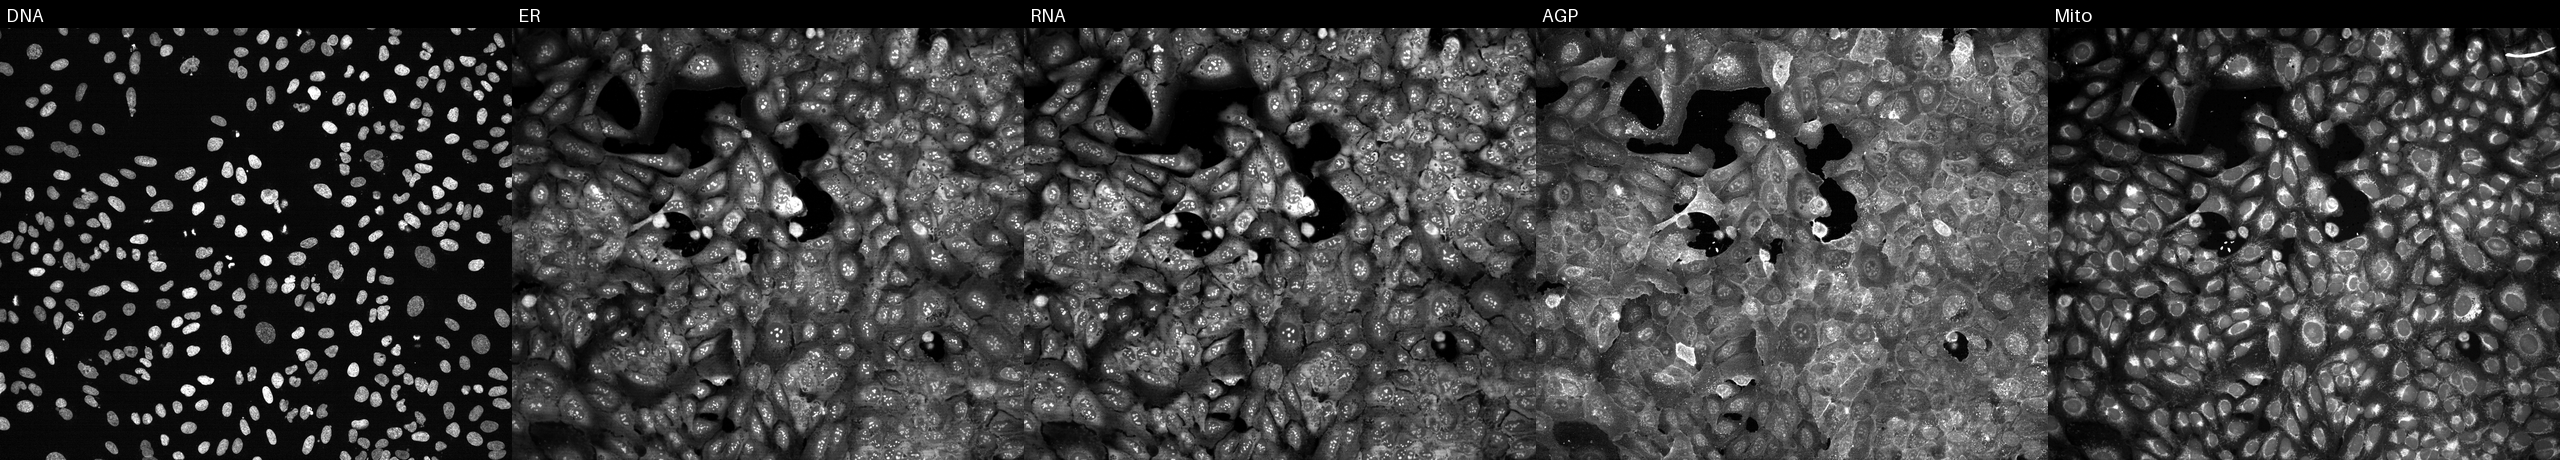
This image strip shows the five Cell Painting channels for a single field of U2OS cells CRISPR-edited to disrupt SPATA5L1. Panels show, left to right, DNA, ER, RNA, AGP, and Mito.